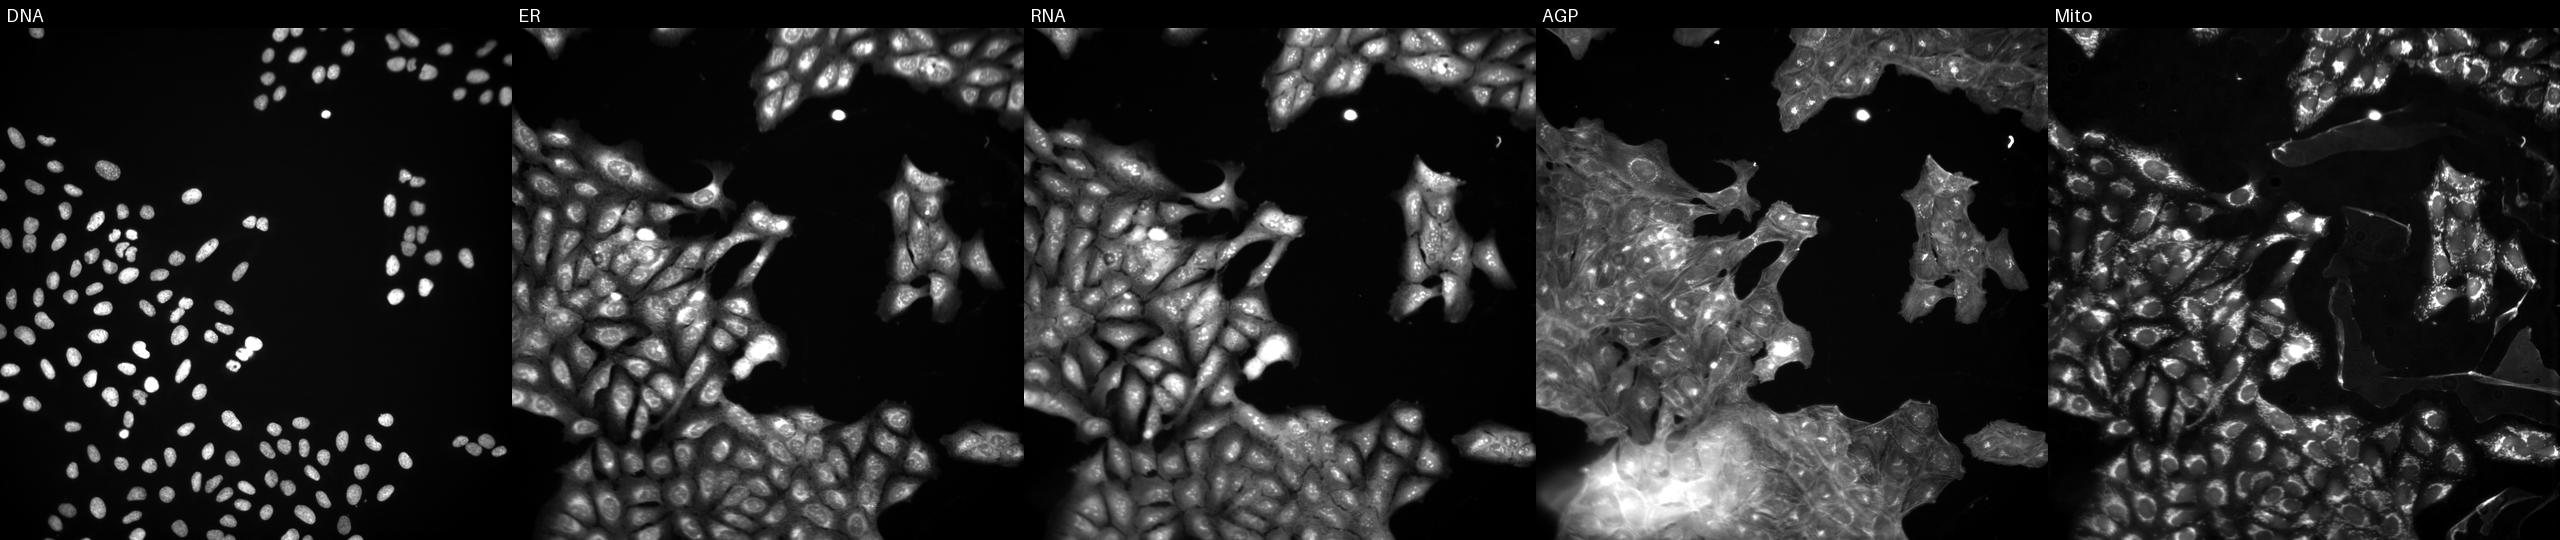
JUMP Cell Painting — TARGET2 plate. U2OS cells treated with a small-molecule compound [SMILES: Cc1cc(-c2ccc3c(c2)CCC3N2CC3(CCN(C(=O)Cc4cn5cc(C)sc5n4)CC3)C2)ncn1] (JUMP id JCP2022_113600). The five panels, left to right, show DNA (nuclei); ER (endoplasmic reticulum); RNA (nucleoli and cytoplasmic RNA); AGP (actin cytoskeleton, Golgi, and plasma membrane); Mito (mitochondria). Source 3, plate JCPQC051, well A24.